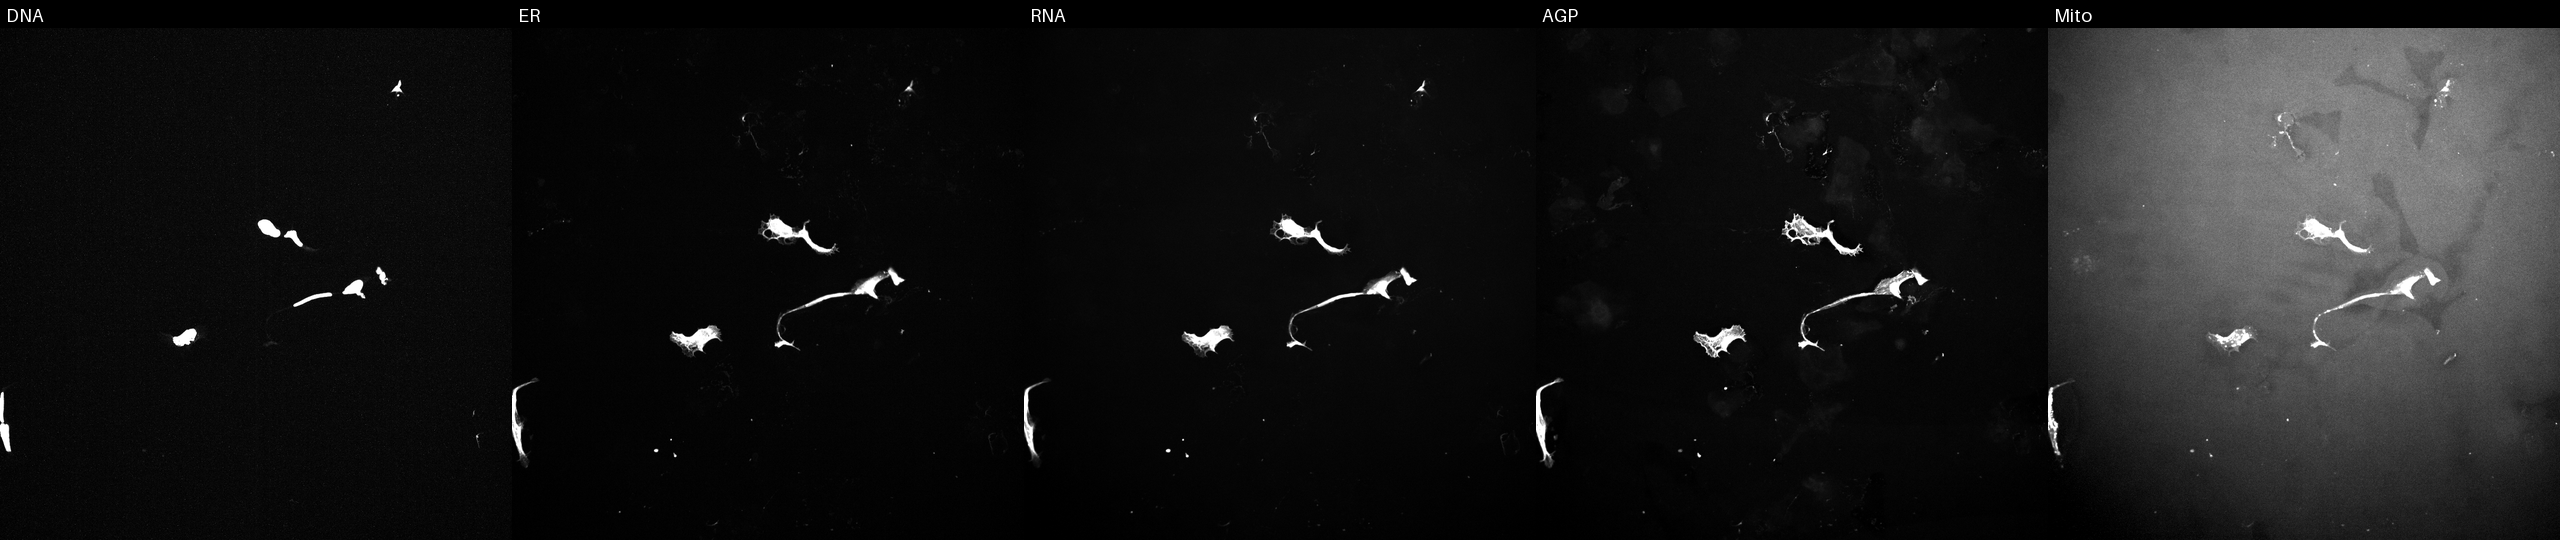
High-content fluorescence microscopy (Cell Painting). Cell line: U2OS. Perturbation: exposed to a small-molecule compound (InChIKey HYFHYPWGAURHIV-UHFFFAOYSA-N) [SMILES: COC(=O)CC(O)(CCCC(C)(C)O)C(=O)OC1C(OC)=CC23CCCN2CCc2cc4c(cc2C13)OCO4]. From left to right: Hoechst 33342, concanavalin A, SYTO 14, phalloidin and WGA, MitoTracker. Source 10, plate Dest210726-160150, well E10.